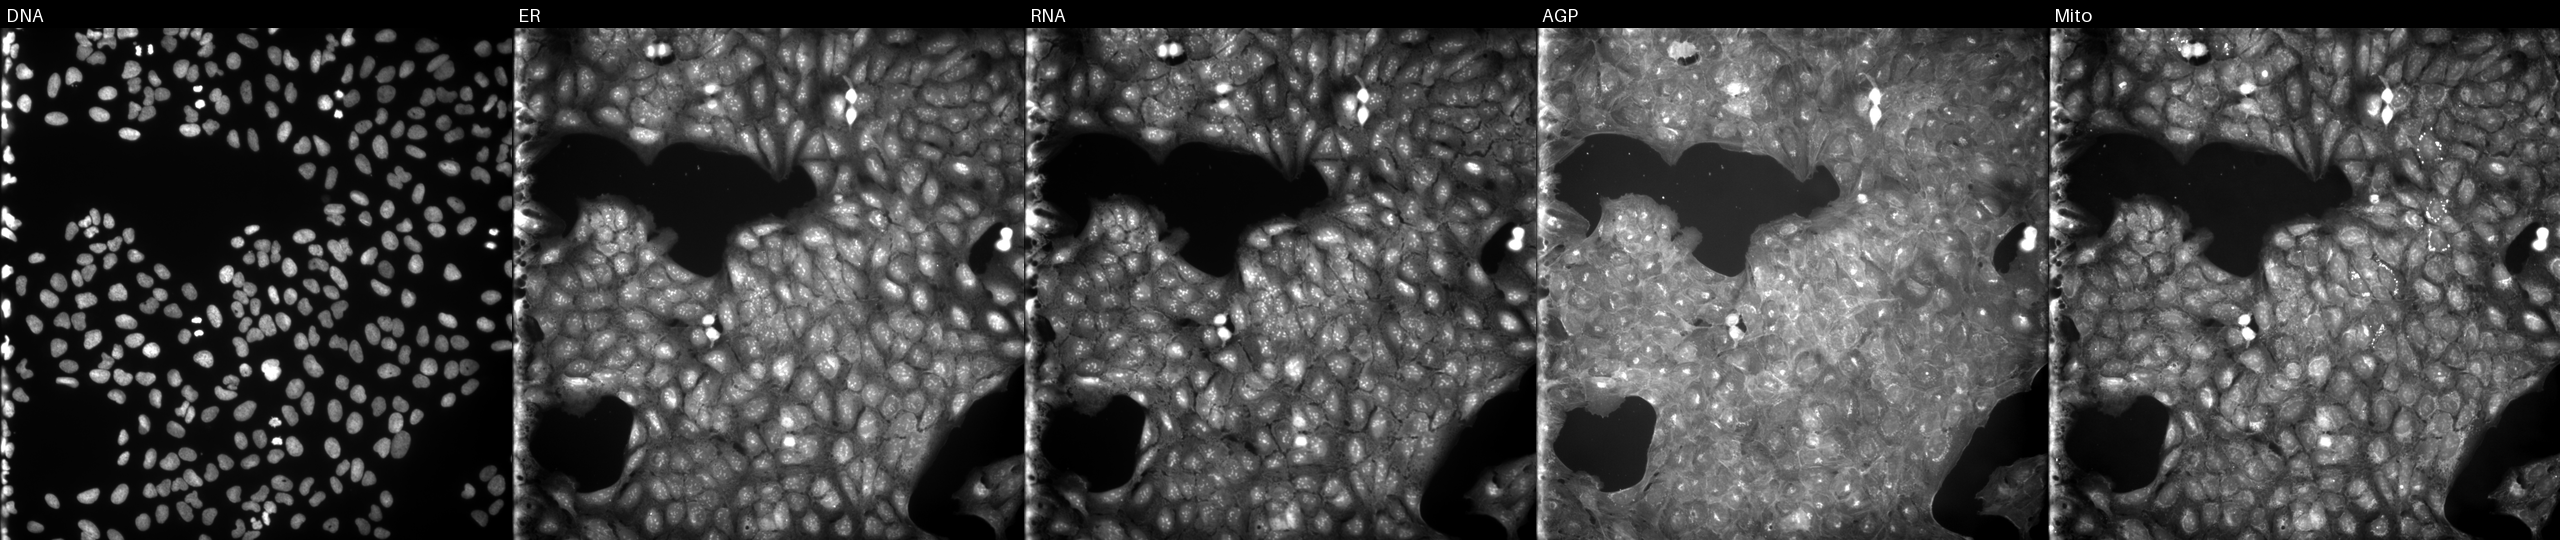
This image strip shows the five Cell Painting channels for a single field of U2OS cells exposed to a small-molecule compound. The five panels, left to right, show DNA (nuclei); ER (endoplasmic reticulum); RNA (nucleoli and cytoplasmic RNA); AGP (actin cytoskeleton, Golgi, and plasma membrane); Mito (mitochondria).